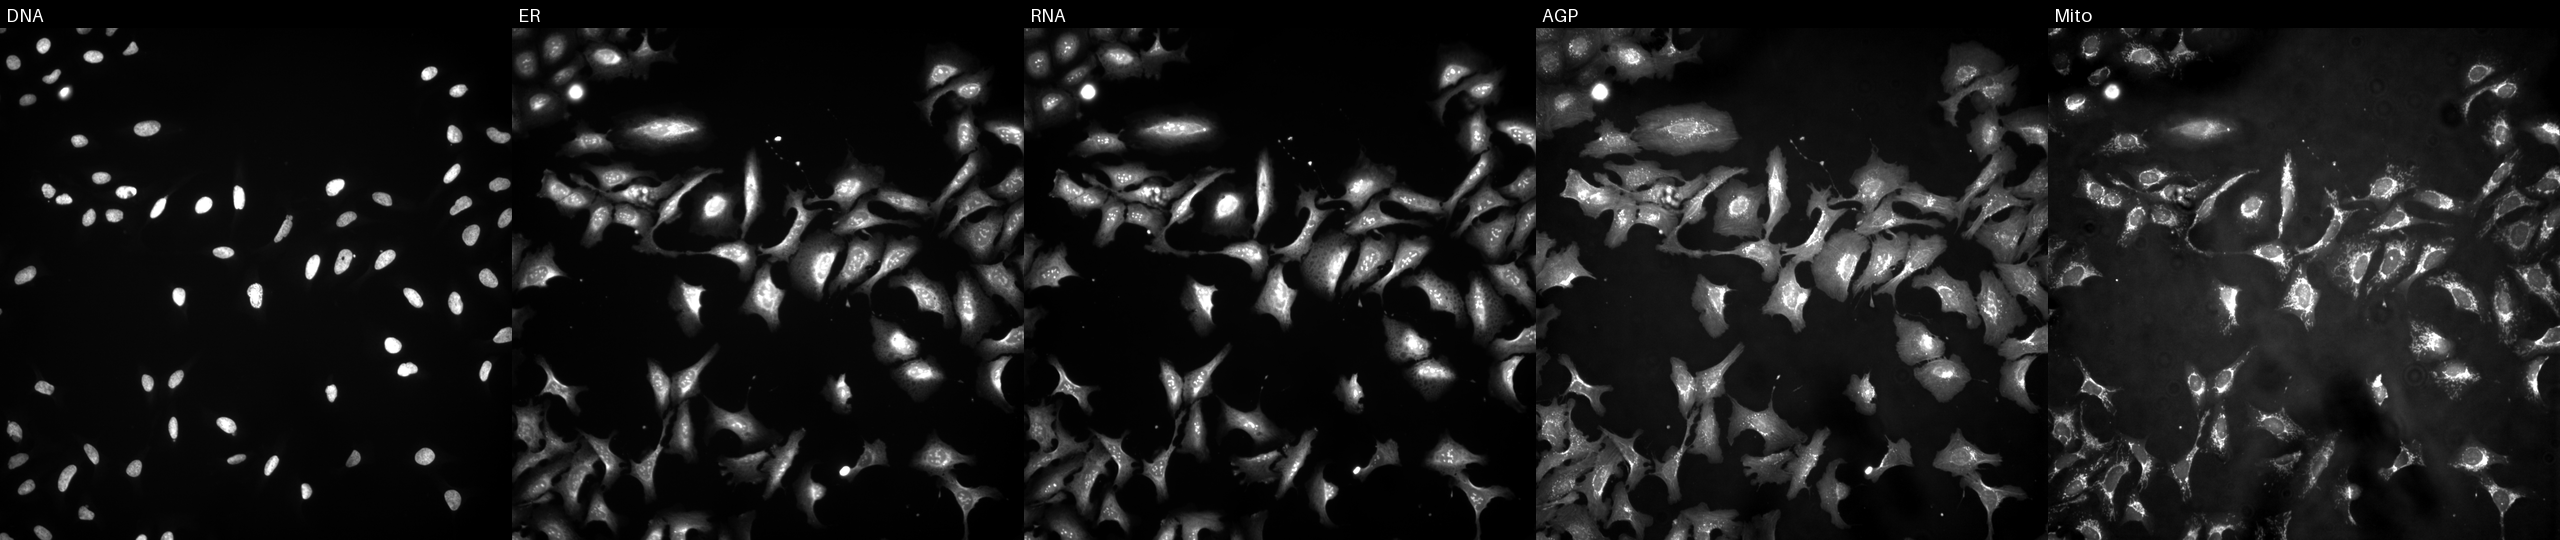
U2OS cells, Cell Painting assay, transduced with an ORF construct for BBS7 (JUMP id JCP2022_903329). Panels show, left to right, Hoechst 33342, concanavalin A, SYTO 14, phalloidin and WGA, MitoTracker. Each panel is percentile-stretched 16-bit fluorescence.